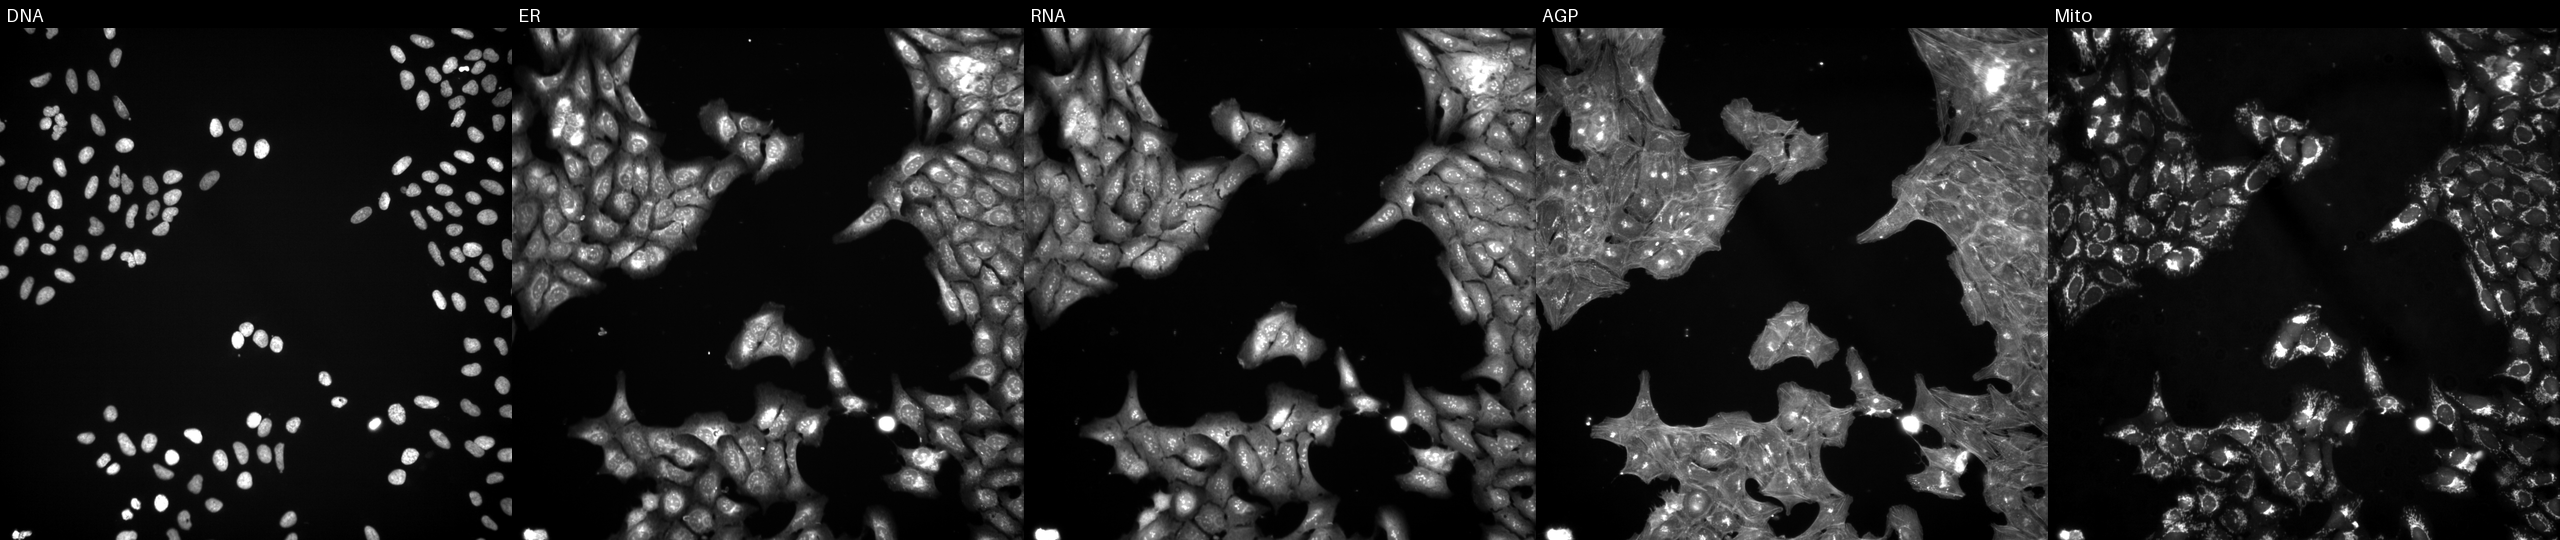
Five-channel Cell Painting image of U2OS cells perturbed with a small-molecule compound. The five panels, left to right, show DNA (nuclei); ER (endoplasmic reticulum); RNA (nucleoli and cytoplasmic RNA); AGP (actin cytoskeleton, Golgi, and plasma membrane); Mito (mitochondria).